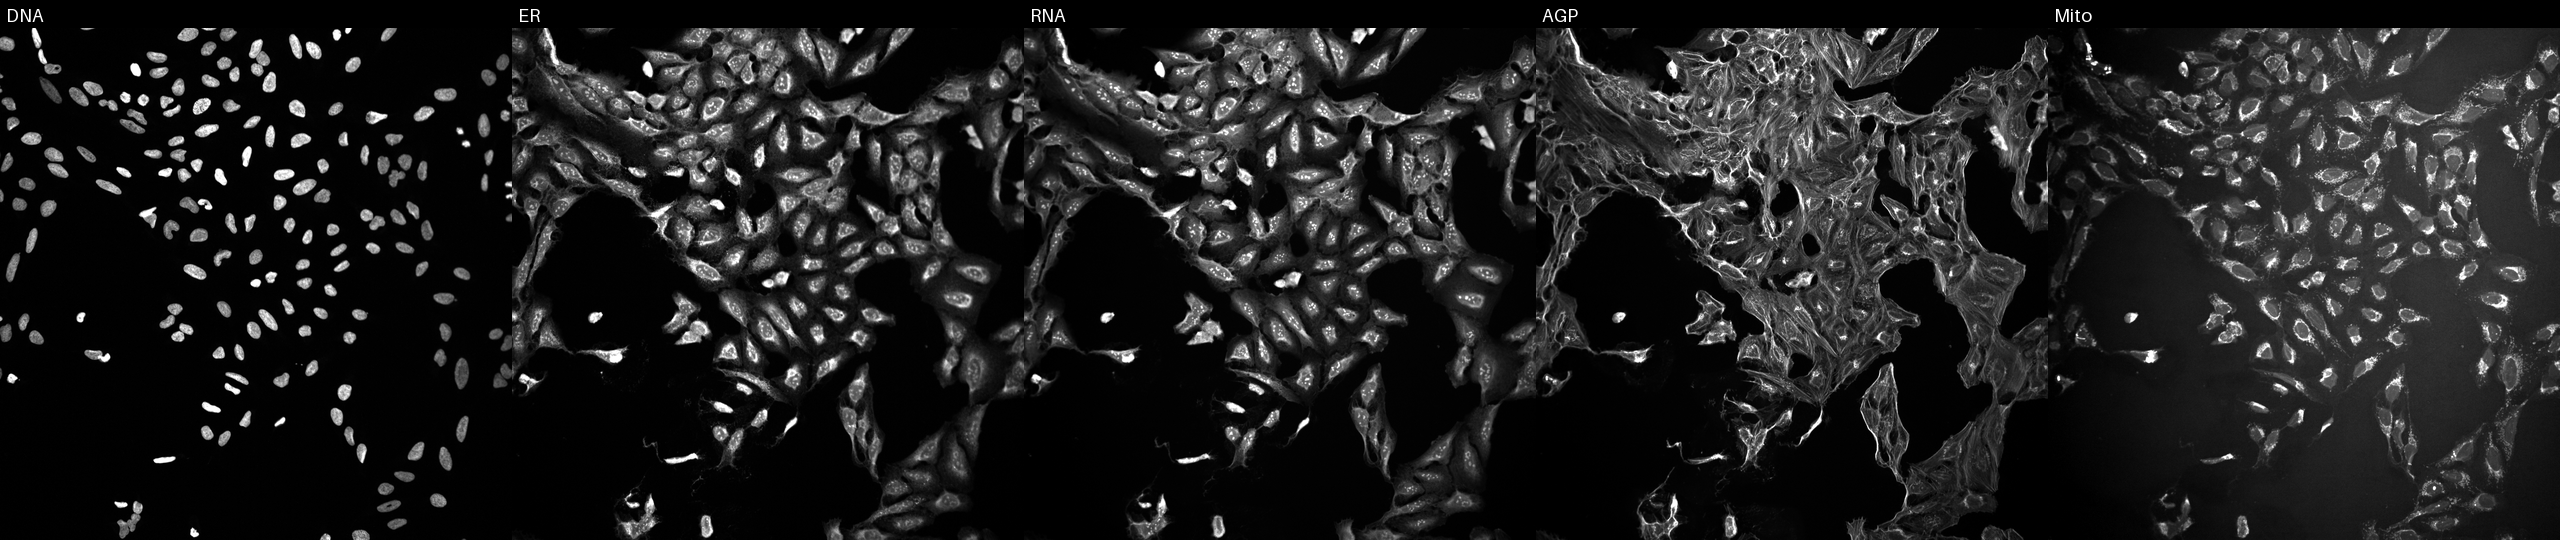
This image strip shows the five Cell Painting channels for a single field of U2OS cells perturbed with a small-molecule compound (JUMP id JCP2022_005628). The five panels, left to right, show DNA, ER, RNA, AGP, and Mito.